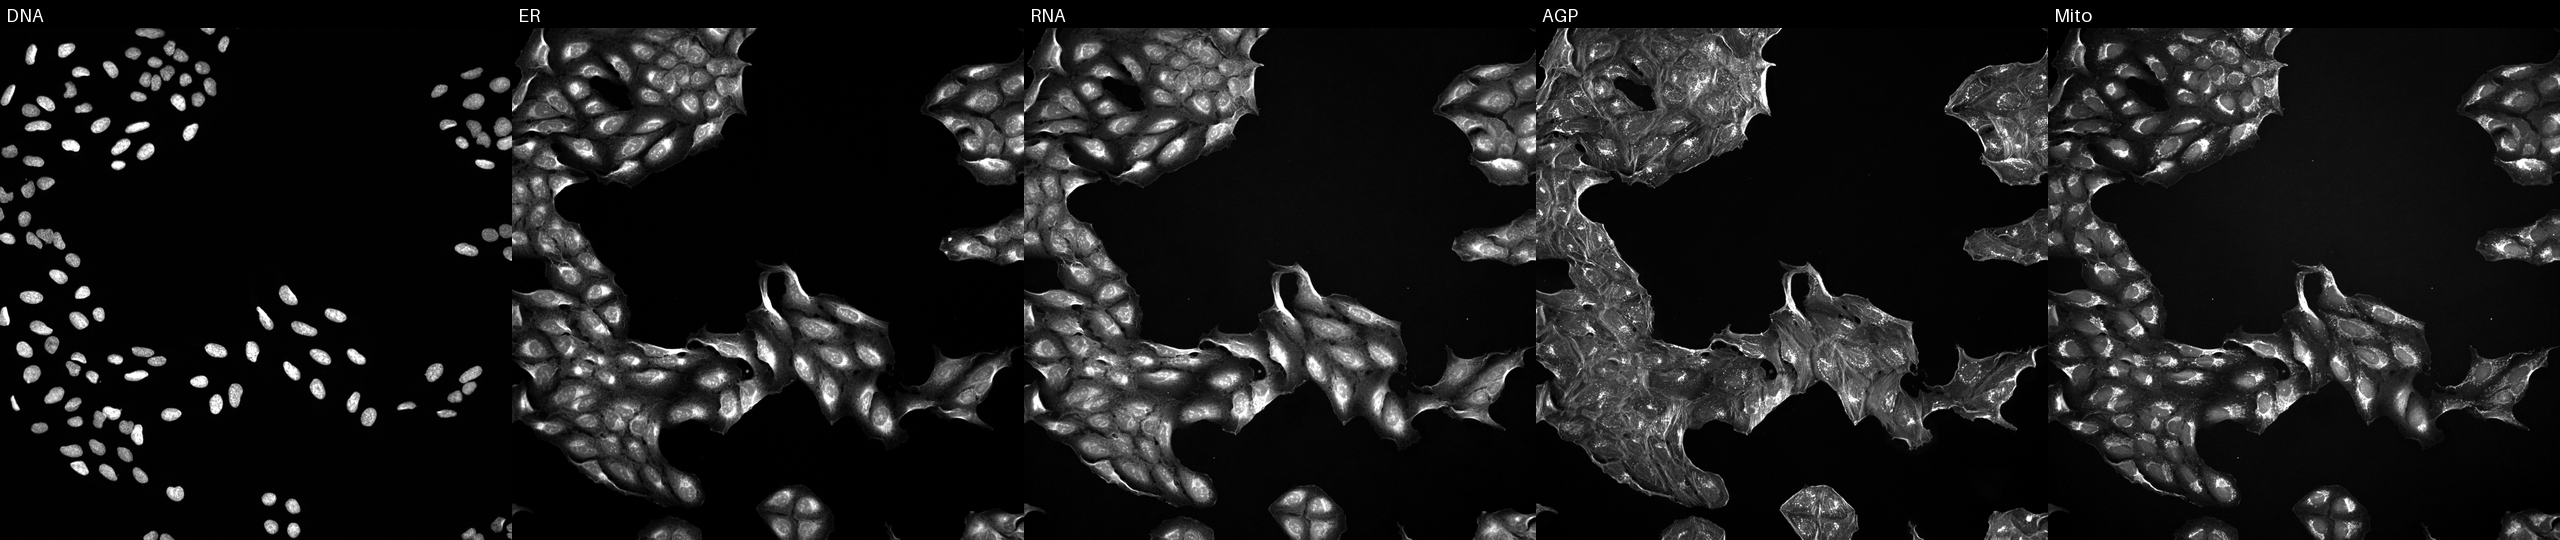
From left to right: Hoechst 33342, concanavalin A, SYTO 14, phalloidin and WGA, MitoTracker. U2OS osteosarcoma cells perturbed with a small-molecule compound. Cell Painting assay, JUMP-CP dataset.